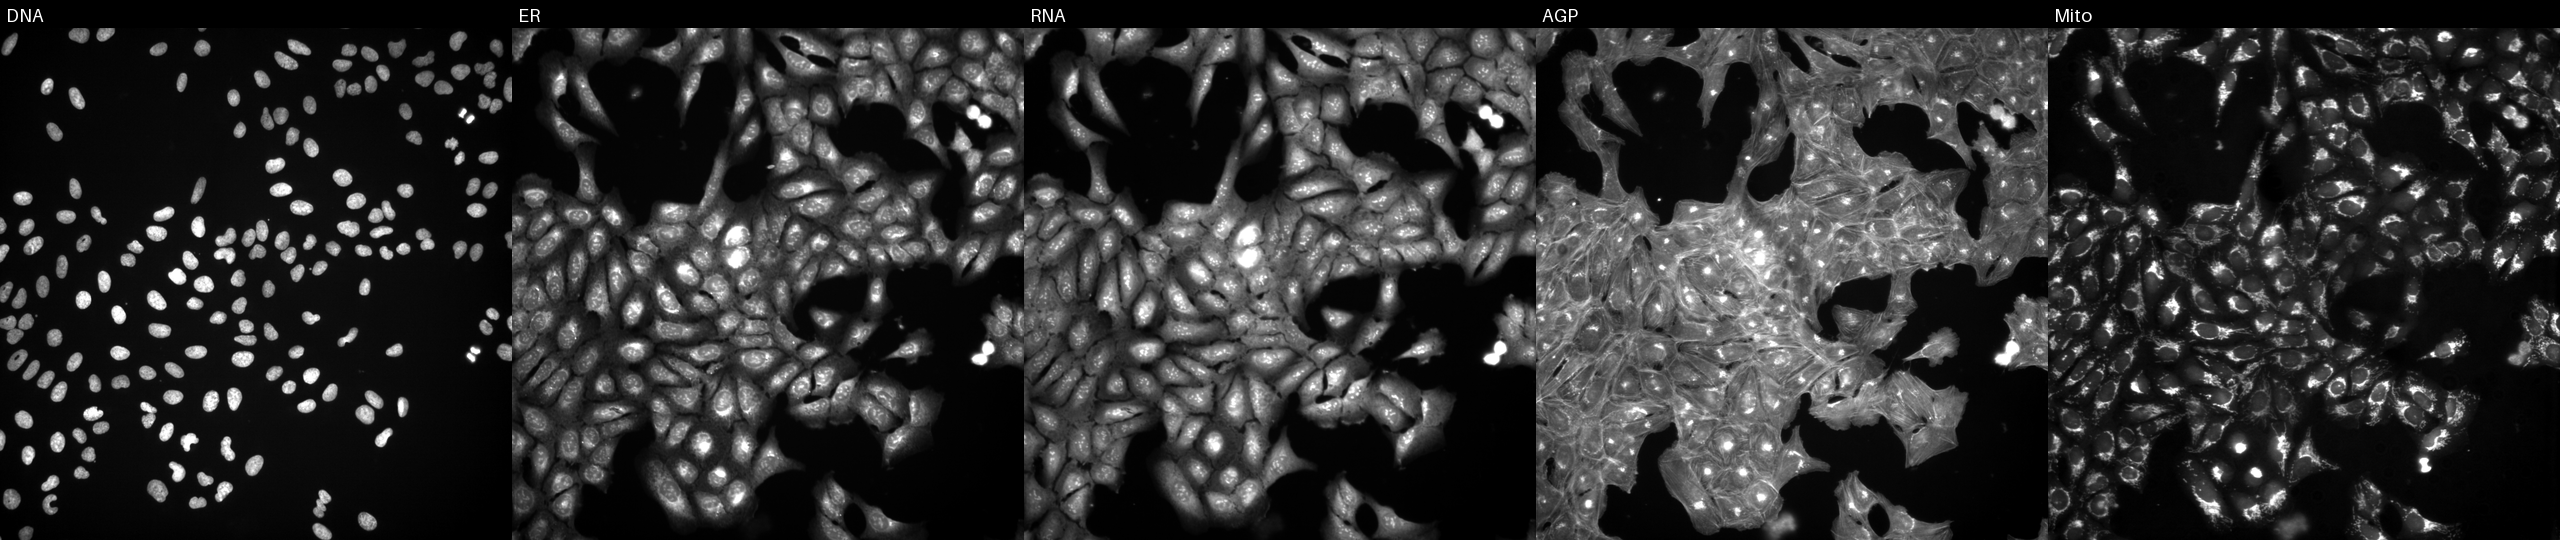
Channels (left→right): Hoechst 33342, concanavalin A, SYTO 14, phalloidin and WGA, MitoTracker. U2OS osteosarcoma cells treated with DMSO vehicle only (negative control) (JUMP id JCP2022_033924). Cell Painting assay, JUMP-CP dataset.